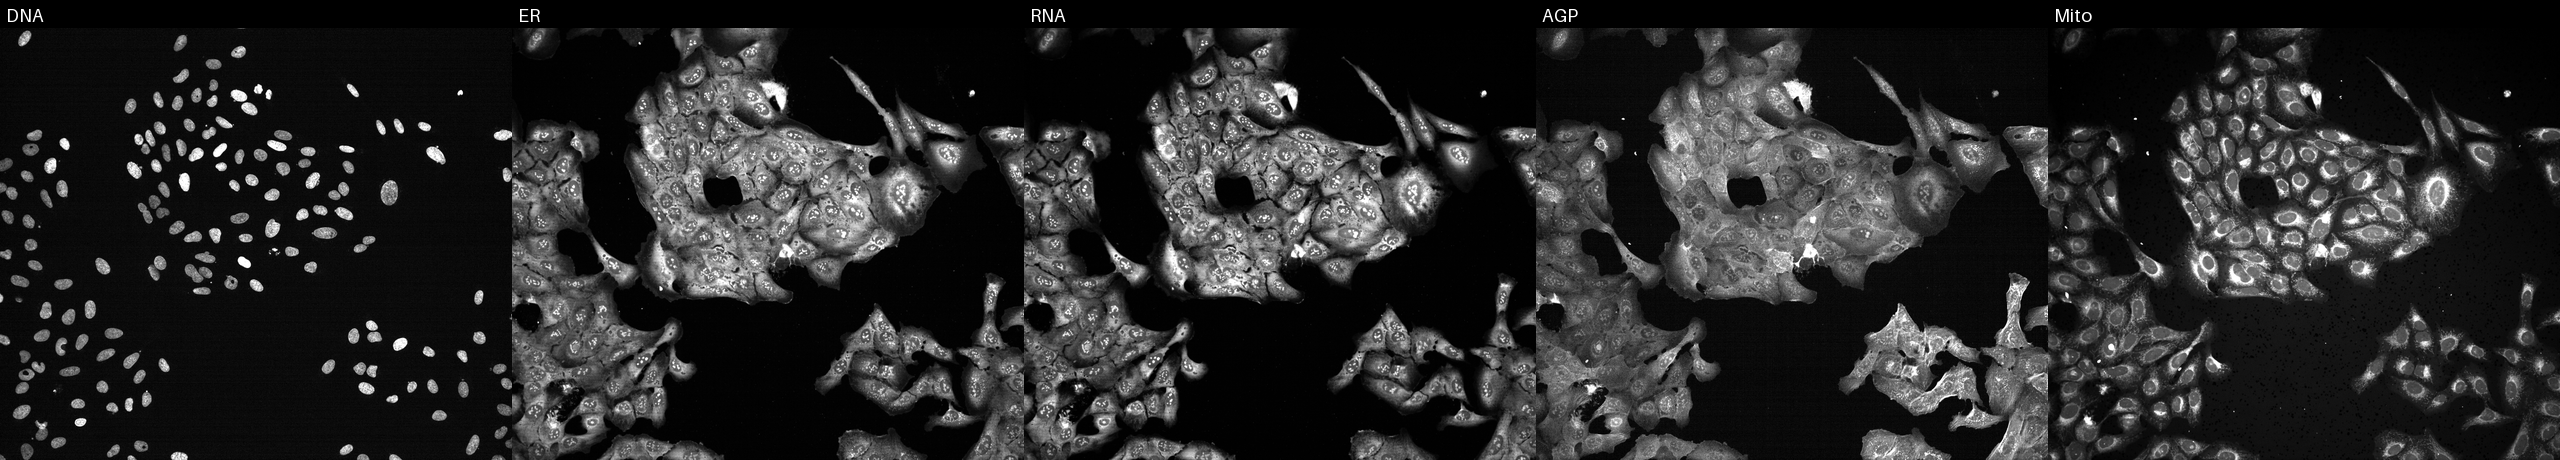
JUMP Cell Painting — CRISPR plate. U2OS cells following CRISPR knockout of SLC2A1. The five panels, left to right, show DNA (nuclei); ER (endoplasmic reticulum); RNA (nucleoli and cytoplasmic RNA); AGP (actin cytoskeleton, Golgi, and plasma membrane); Mito (mitochondria). Source 13, plate CP-CC9-R2-01, well M09.